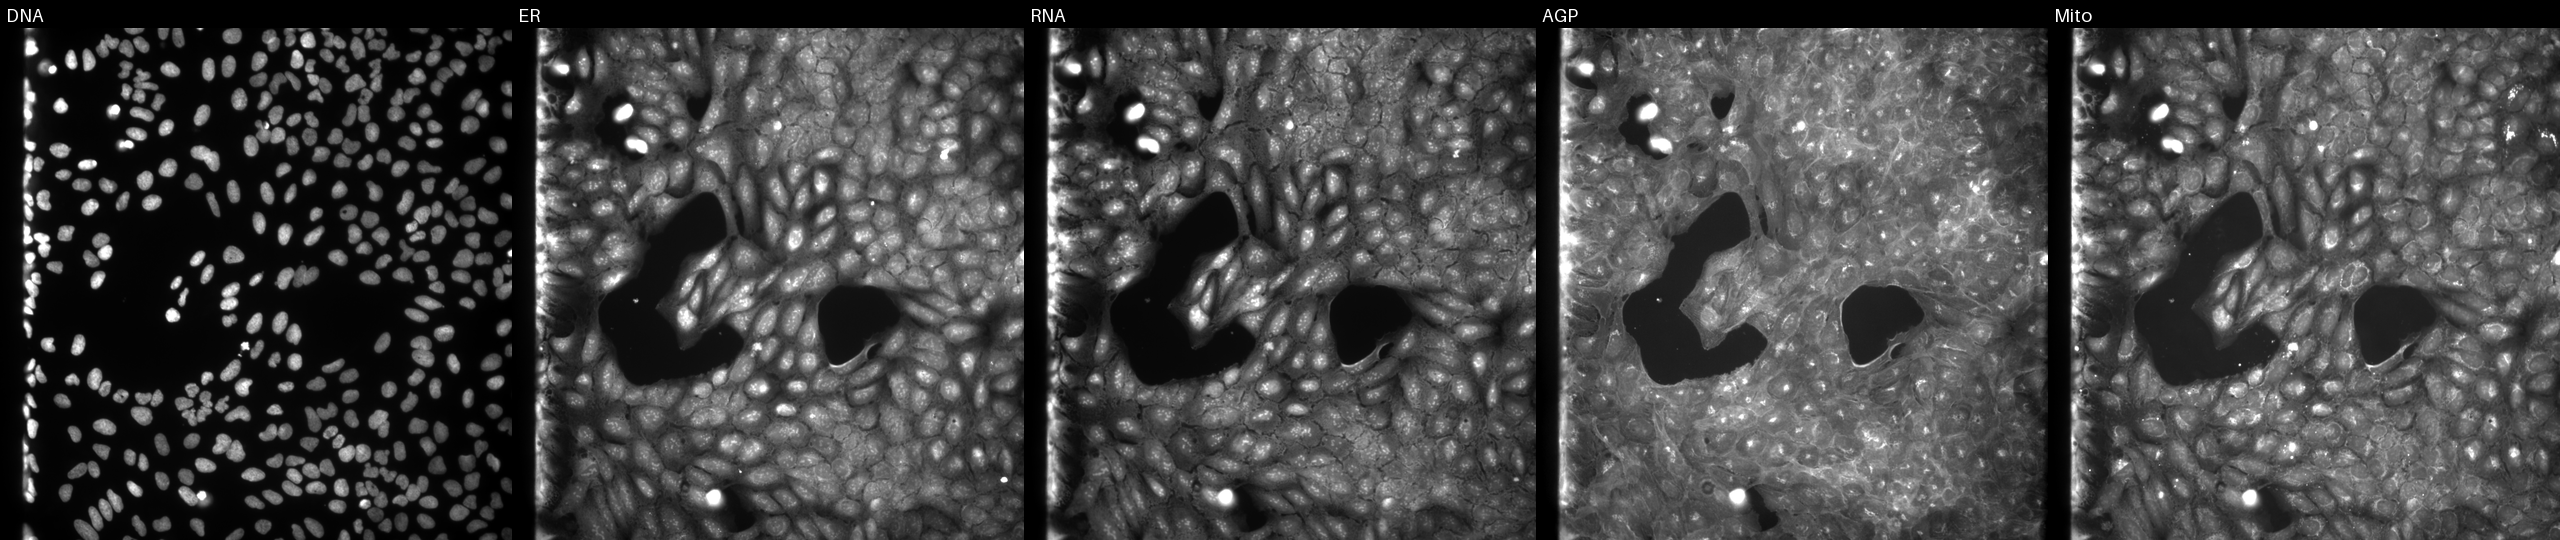
JUMP Cell Painting — COMPOUND plate. U2OS cells perturbed with a small-molecule compound (InChIKey AUIXSRCNKFUMFR-UHFFFAOYSA-N). Channels (left→right): Hoechst 33342, concanavalin A, SYTO 14, phalloidin and WGA, MitoTracker.